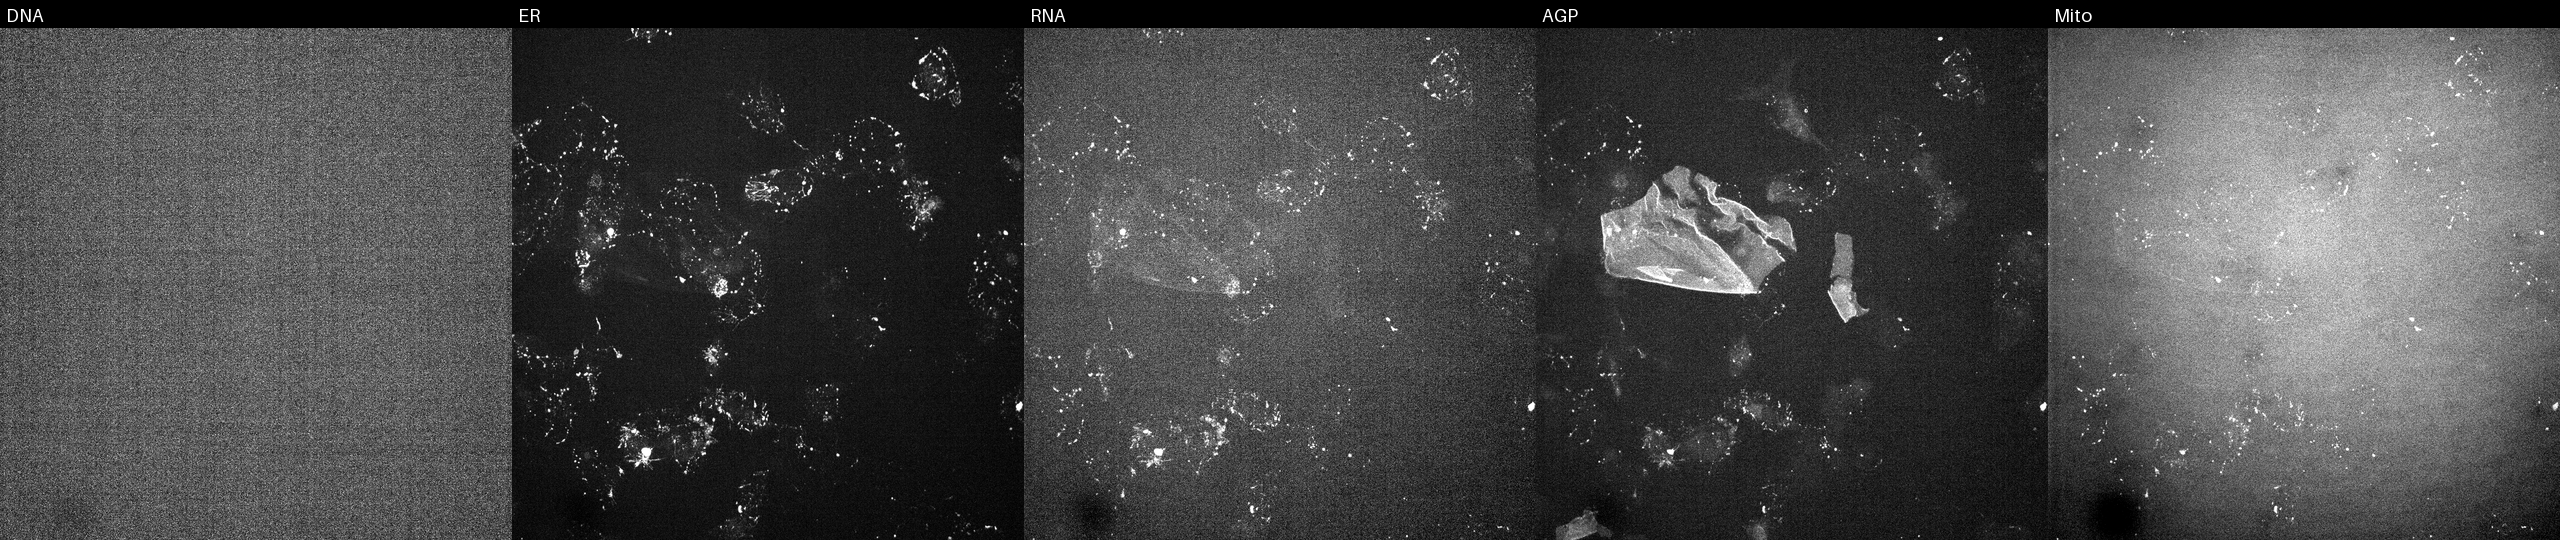
This image strip shows the five Cell Painting channels for a single field of U2OS cells treated with a small-molecule compound (InChIKey PKCYYPHSCUSQDK-UHFFFAOYSA-N). The five panels, left to right, show Hoechst 33342, concanavalin A, SYTO 14, phalloidin and WGA, MitoTracker. Source 6, plate 110000293081, well G18.